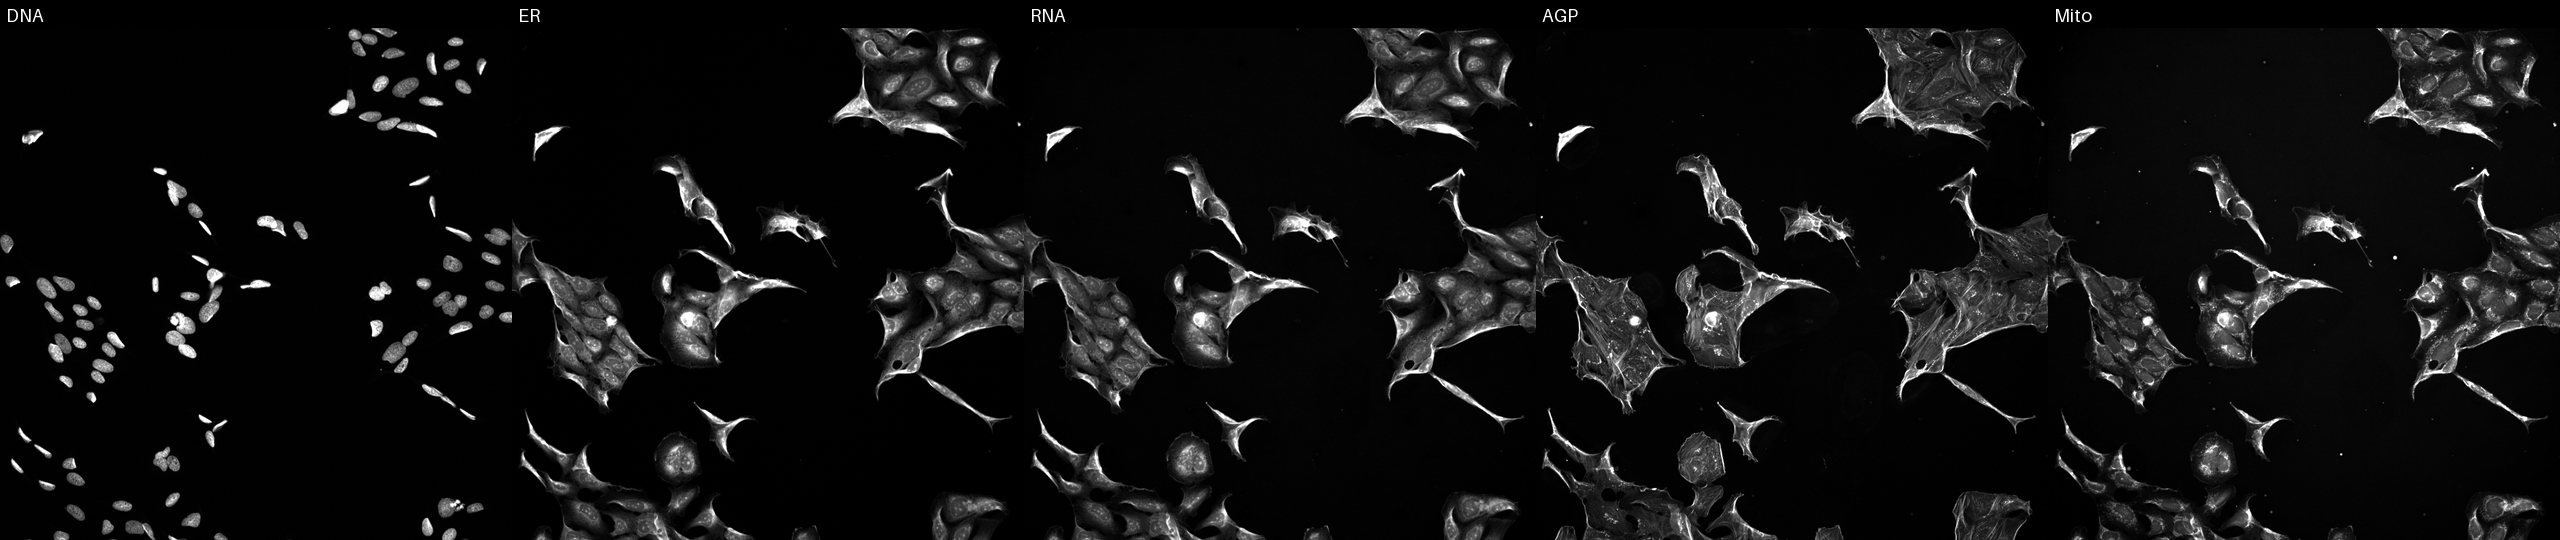
This image strip shows the five Cell Painting channels for a single field of U2OS cells perturbed with a small-molecule compound. From left to right: DNA, ER, RNA, AGP, and Mito. Source 5, plate ACPJUM051, well H15.